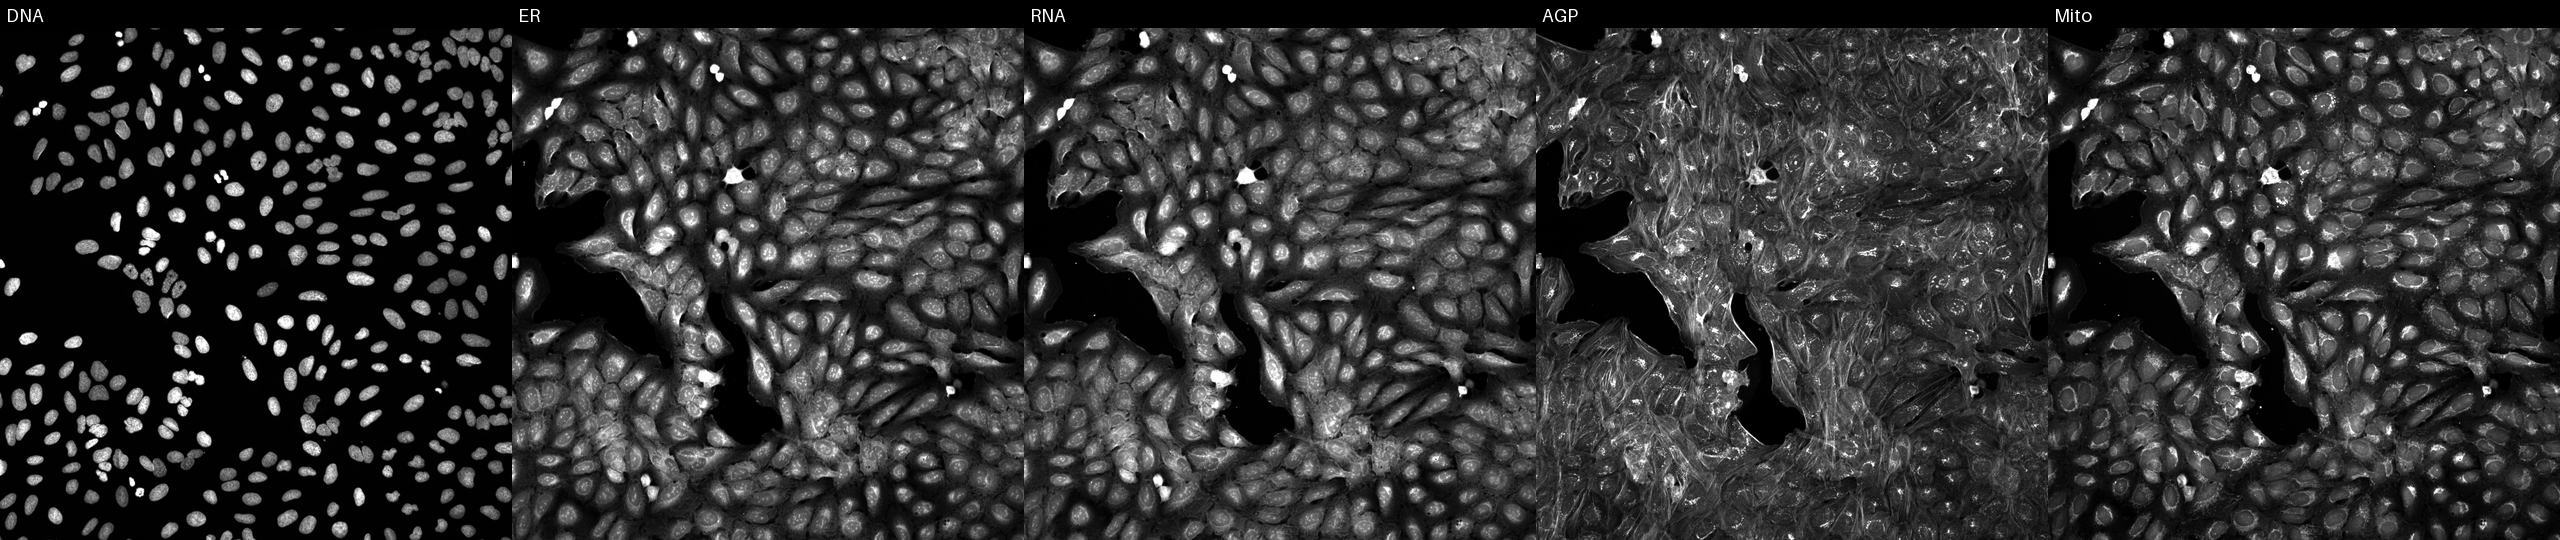
The five panels, left to right, show DNA (nuclei); ER (endoplasmic reticulum); RNA (nucleoli and cytoplasmic RNA); AGP (actin cytoskeleton, Golgi, and plasma membrane); Mito (mitochondria). U2OS osteosarcoma cells treated with a small-molecule compound (InChIKey KZUFDBAIYRANLS-UHFFFAOYSA-N) (JUMP id JCP2022_048040). Cell Painting assay, JUMP-CP dataset.